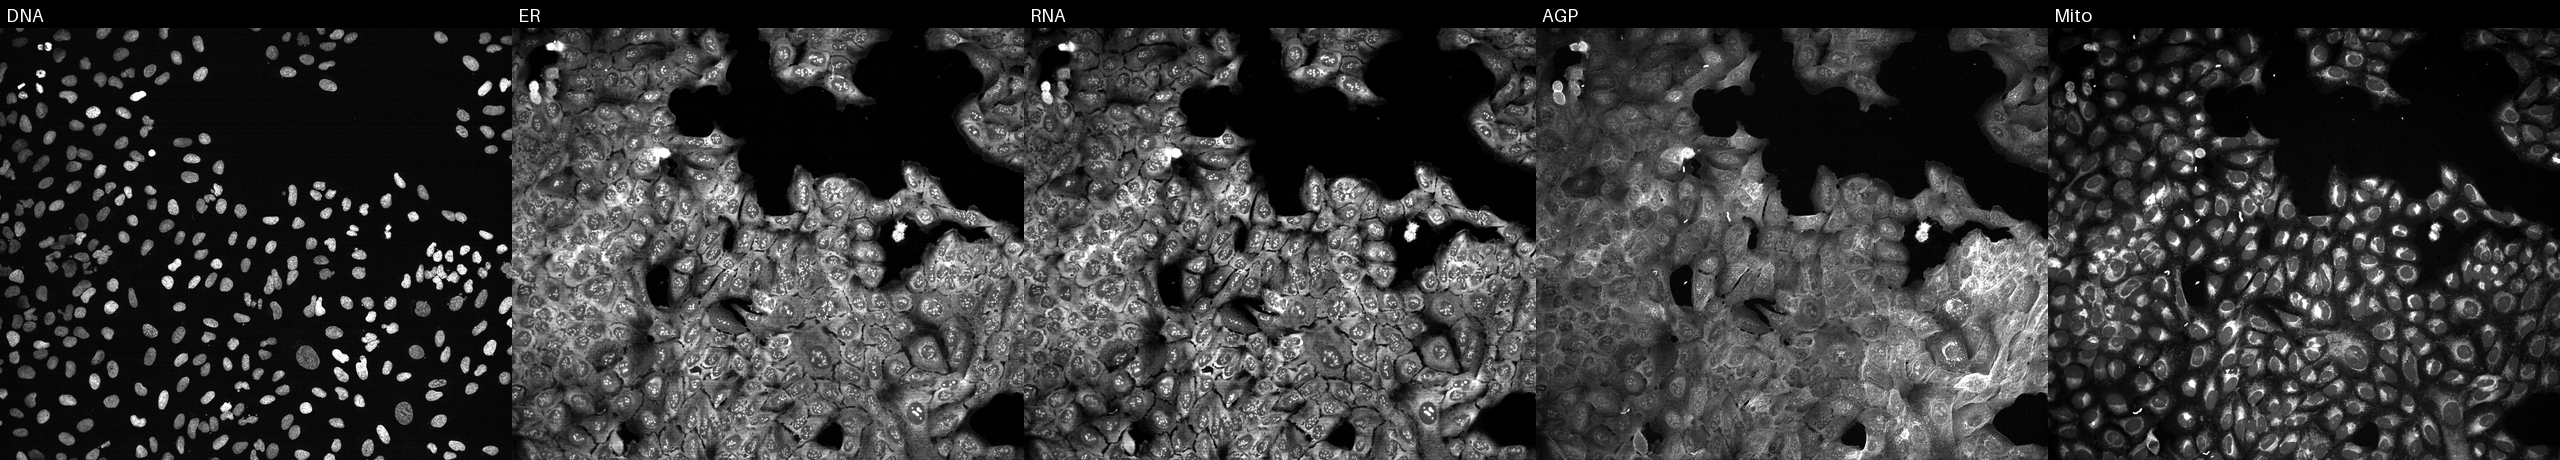
U2OS cells, Cell Painting assay, with SLC1A2 knocked out by CRISPR (JUMP id JCP2022_806408). Channels (left→right): DNA (nuclei); ER (endoplasmic reticulum); RNA (nucleoli and cytoplasmic RNA); AGP (actin cytoskeleton, Golgi, and plasma membrane); Mito (mitochondria). Each panel is percentile-stretched 16-bit fluorescence.